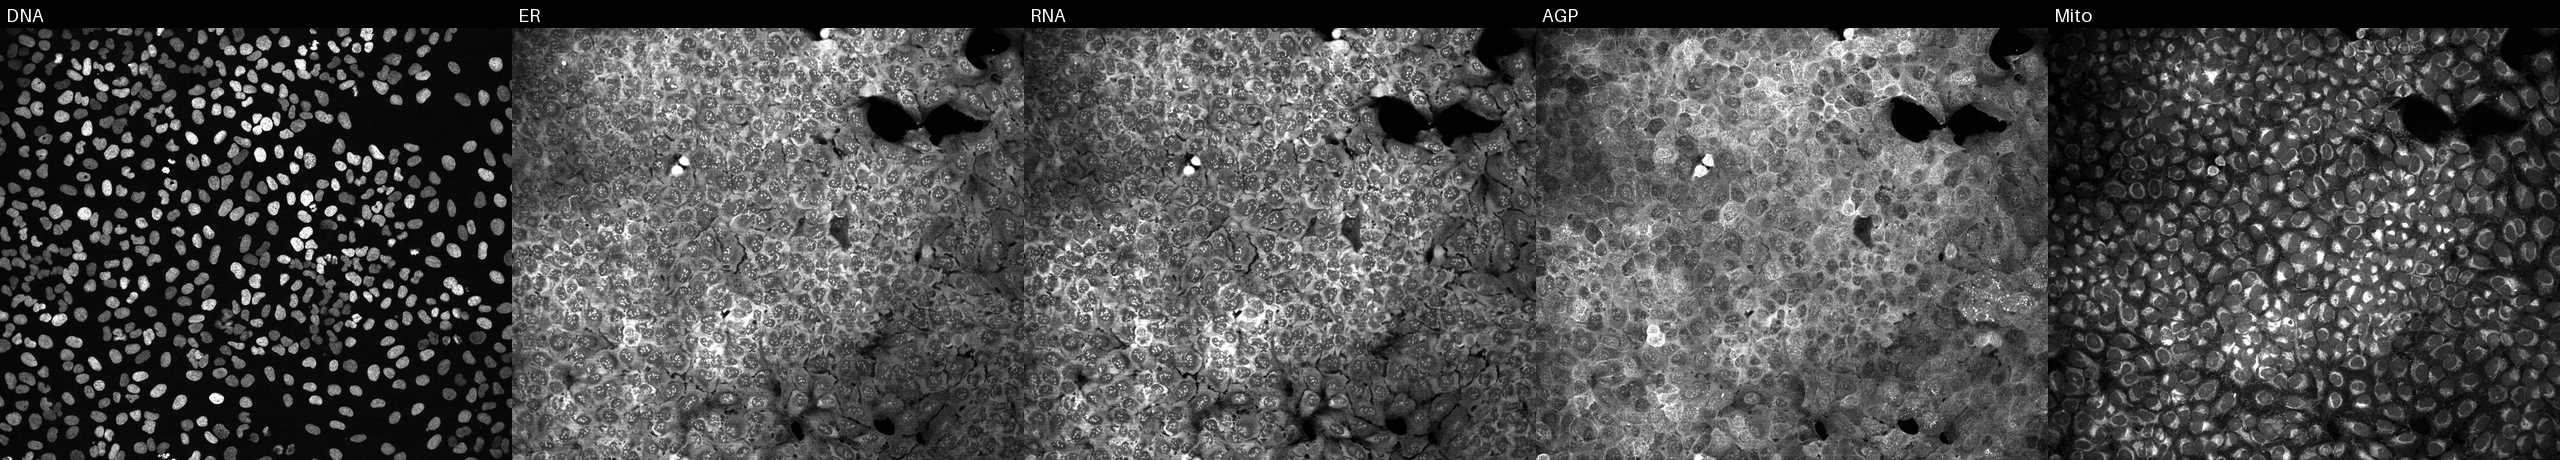
High-content fluorescence microscopy (Cell Painting). Cell line: U2OS. Perturbation: treated with DMSO vehicle only (negative control). The five panels, left to right, show DNA, ER, RNA, AGP, and Mito.